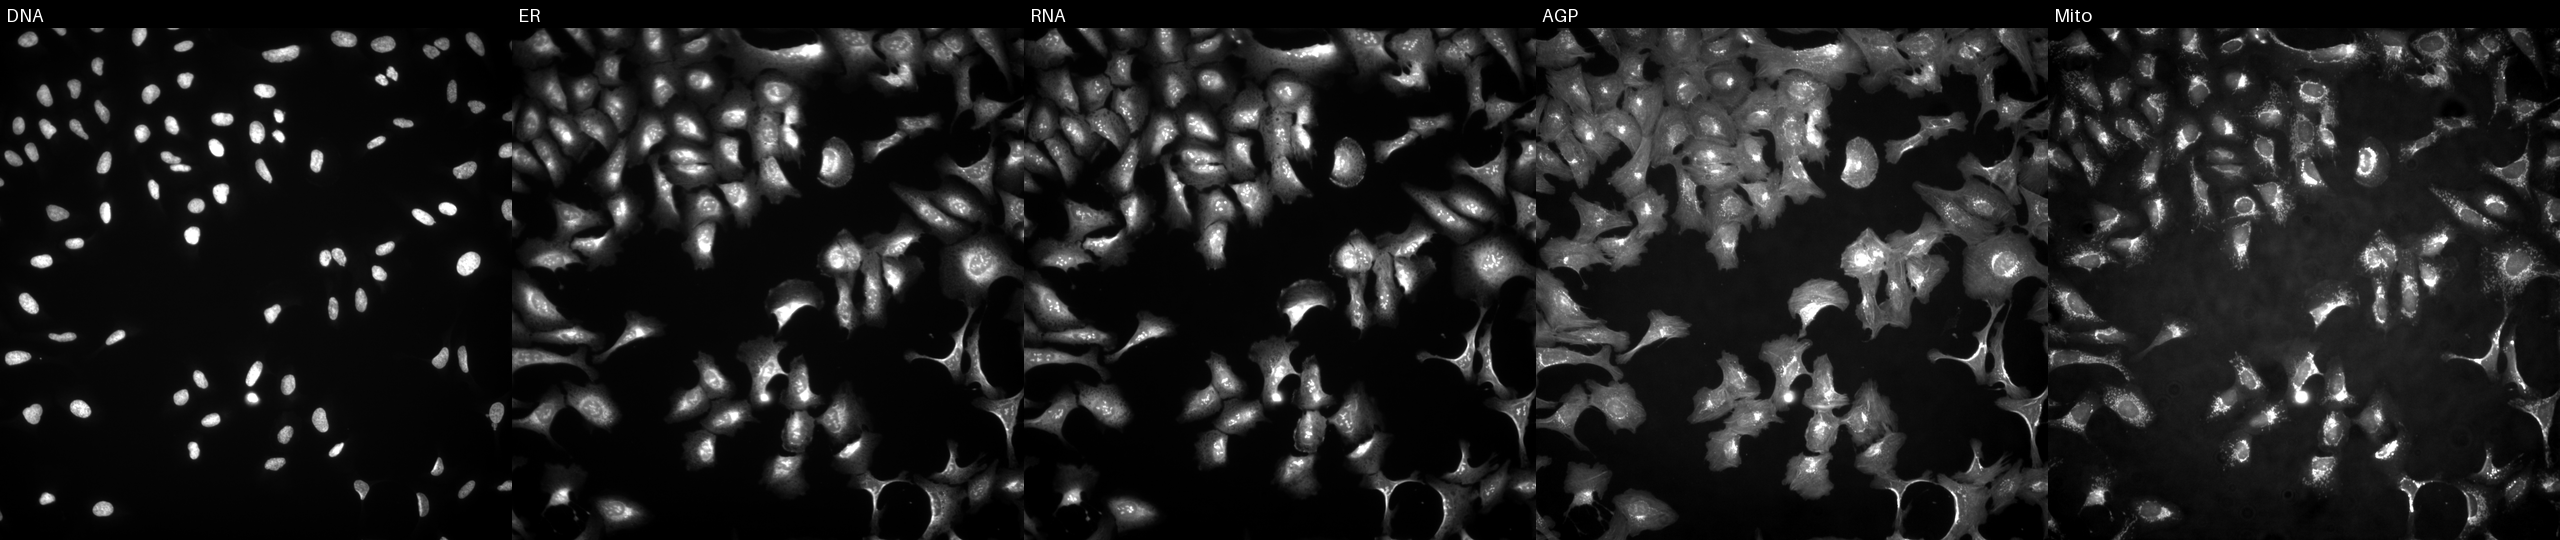
U2OS cells, Cell Painting assay, with INPP4B overexpressed (ORF) (JUMP id JCP2022_910547). From left to right: DNA (nuclei); ER (endoplasmic reticulum); RNA (nucleoli and cytoplasmic RNA); AGP (actin cytoskeleton, Golgi, and plasma membrane); Mito (mitochondria). Each panel is percentile-stretched 16-bit fluorescence. Source 4, plate BR00123509, well J05.